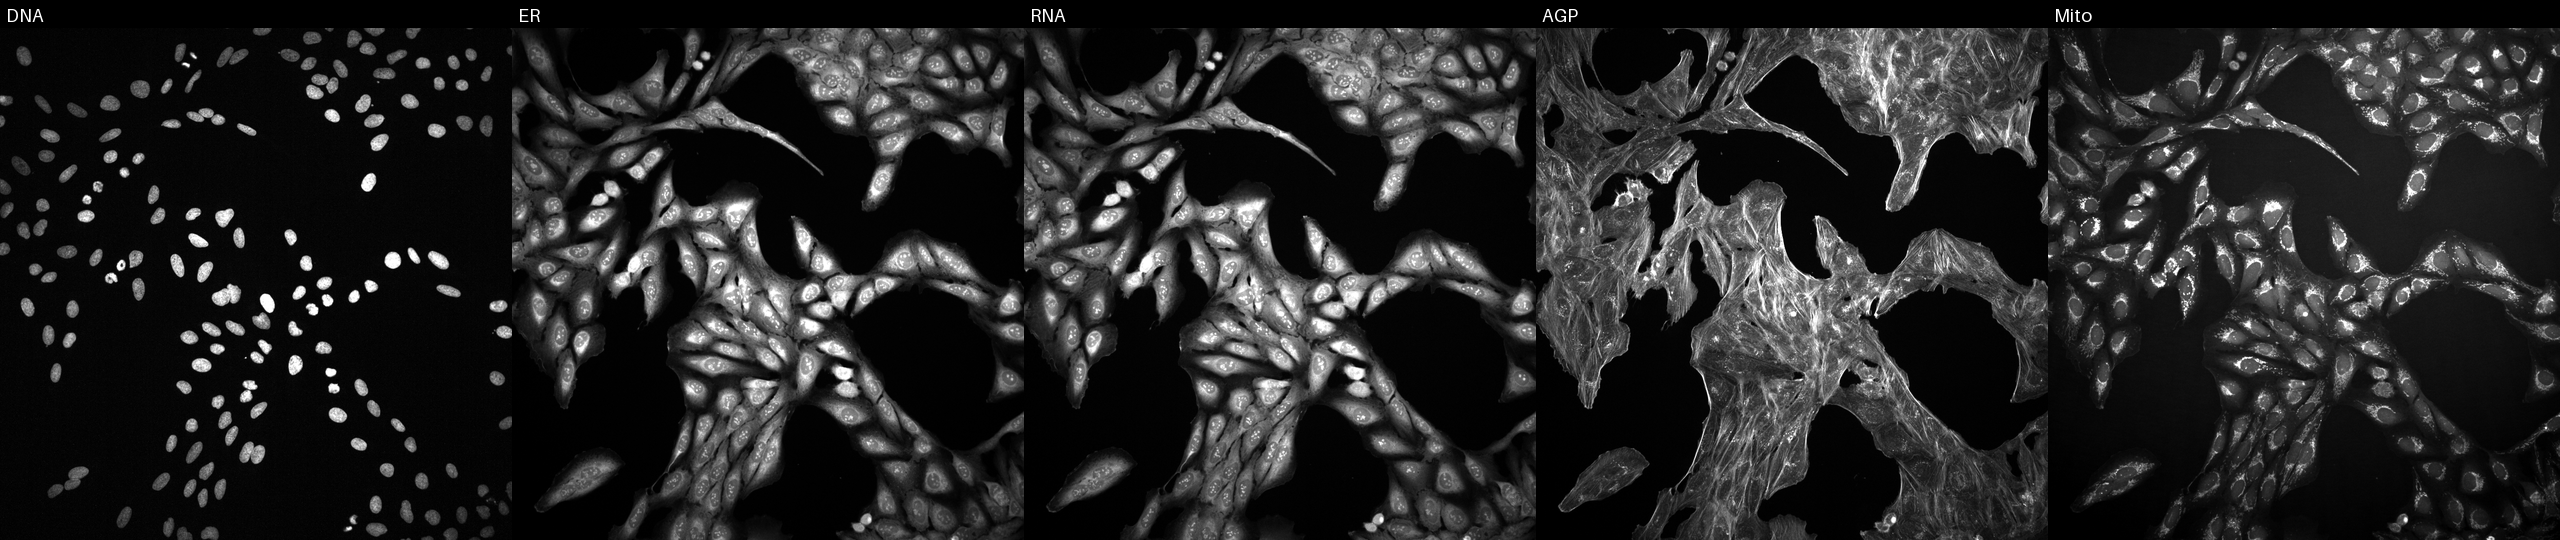
High-content fluorescence microscopy (Cell Painting). Cell line: U2OS. Perturbation: exposed to a small-molecule compound (InChIKey QNQZWEGMKJBHEM-UHFFFAOYSA-N). From left to right: DNA (nuclei); ER (endoplasmic reticulum); RNA (nucleoli and cytoplasmic RNA); AGP (actin cytoskeleton, Golgi, and plasma membrane); Mito (mitochondria).